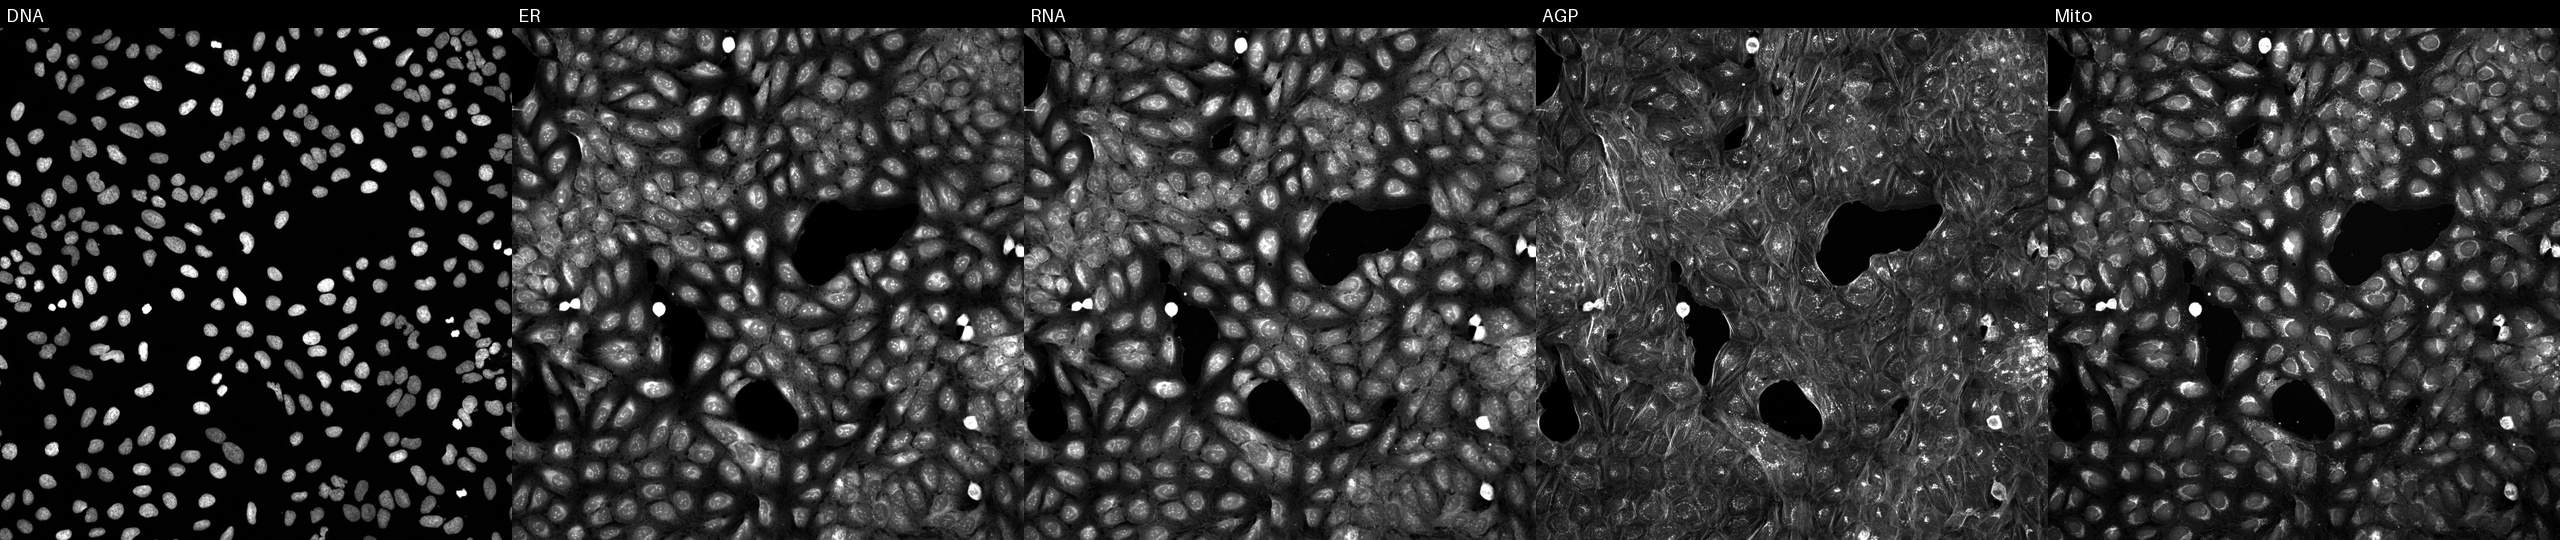
This image strip shows the five Cell Painting channels for a single field of U2OS cells perturbed with a small-molecule compound (InChIKey YVSALRIXVCVOSB-UHFFFAOYSA-N) (JUMP id JCP2022_111153). Channels (left→right): DNA, ER, RNA, AGP, and Mito.